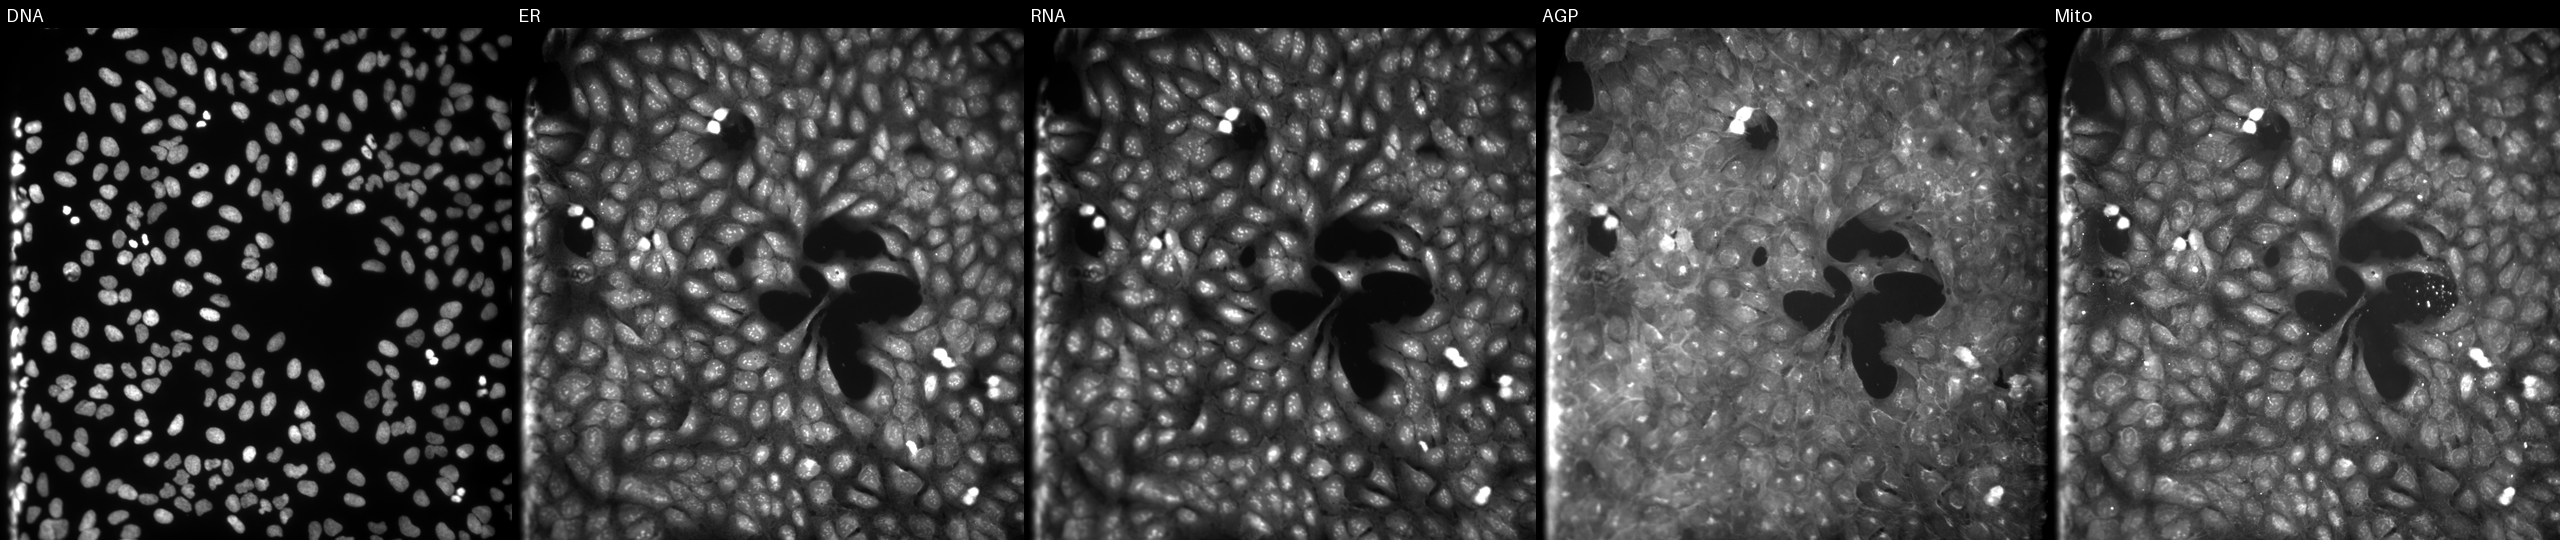
This image strip shows the five Cell Painting channels for a single field of U2OS cells perturbed with a small-molecule compound (InChIKey FGACEBVWLBEPJX-UHFFFAOYSA-N) (JUMP id JCP2022_020417). The five panels, left to right, show DNA, ER, RNA, AGP, and Mito.